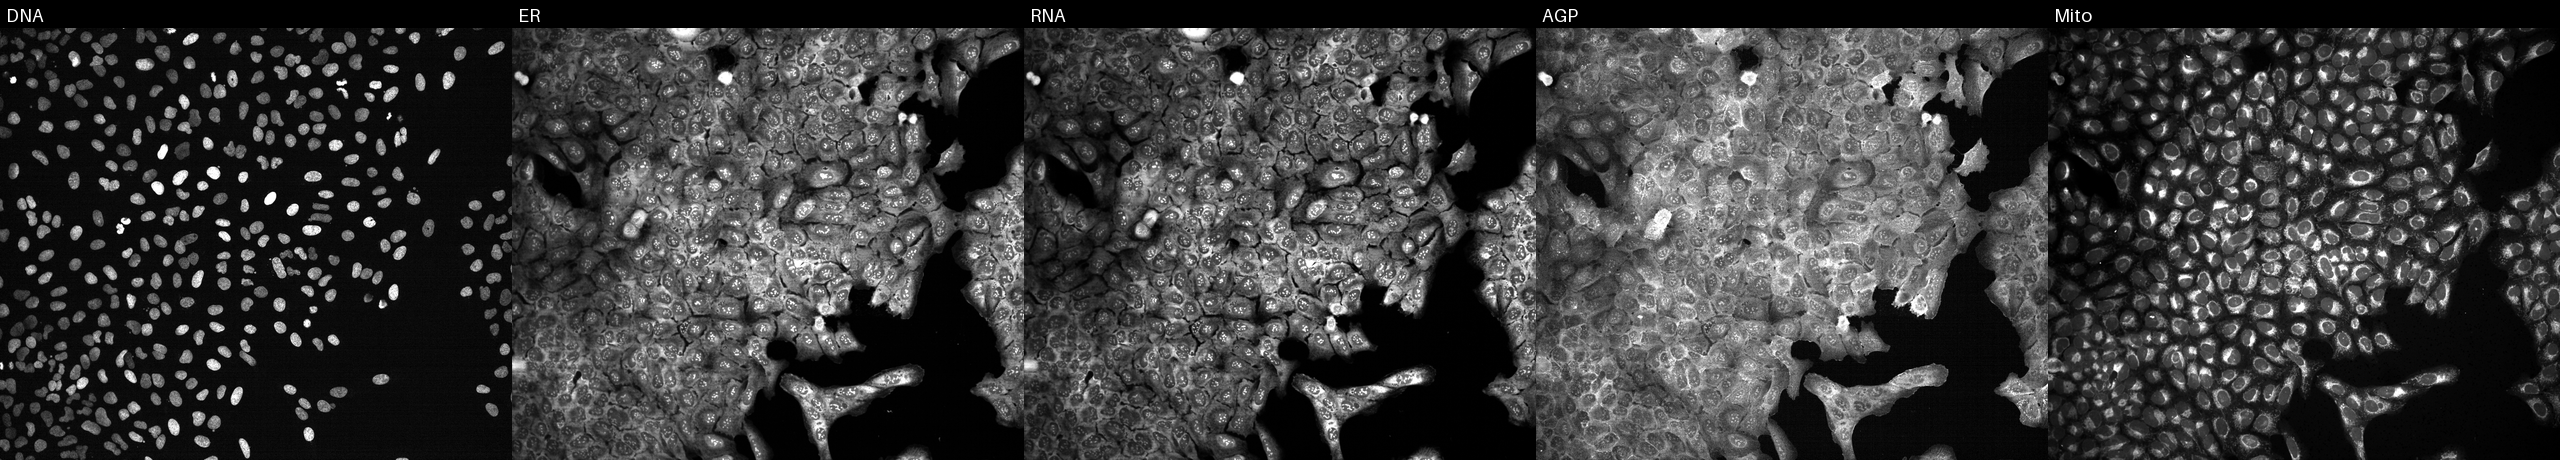
U2OS cells, Cell Painting assay, following CRISPR knockout of GALNT13. Channels (left→right): DNA, ER, RNA, AGP, and Mito. Each panel is percentile-stretched 16-bit fluorescence. Source 13, plate CP-CC9-R3-02, well F21.